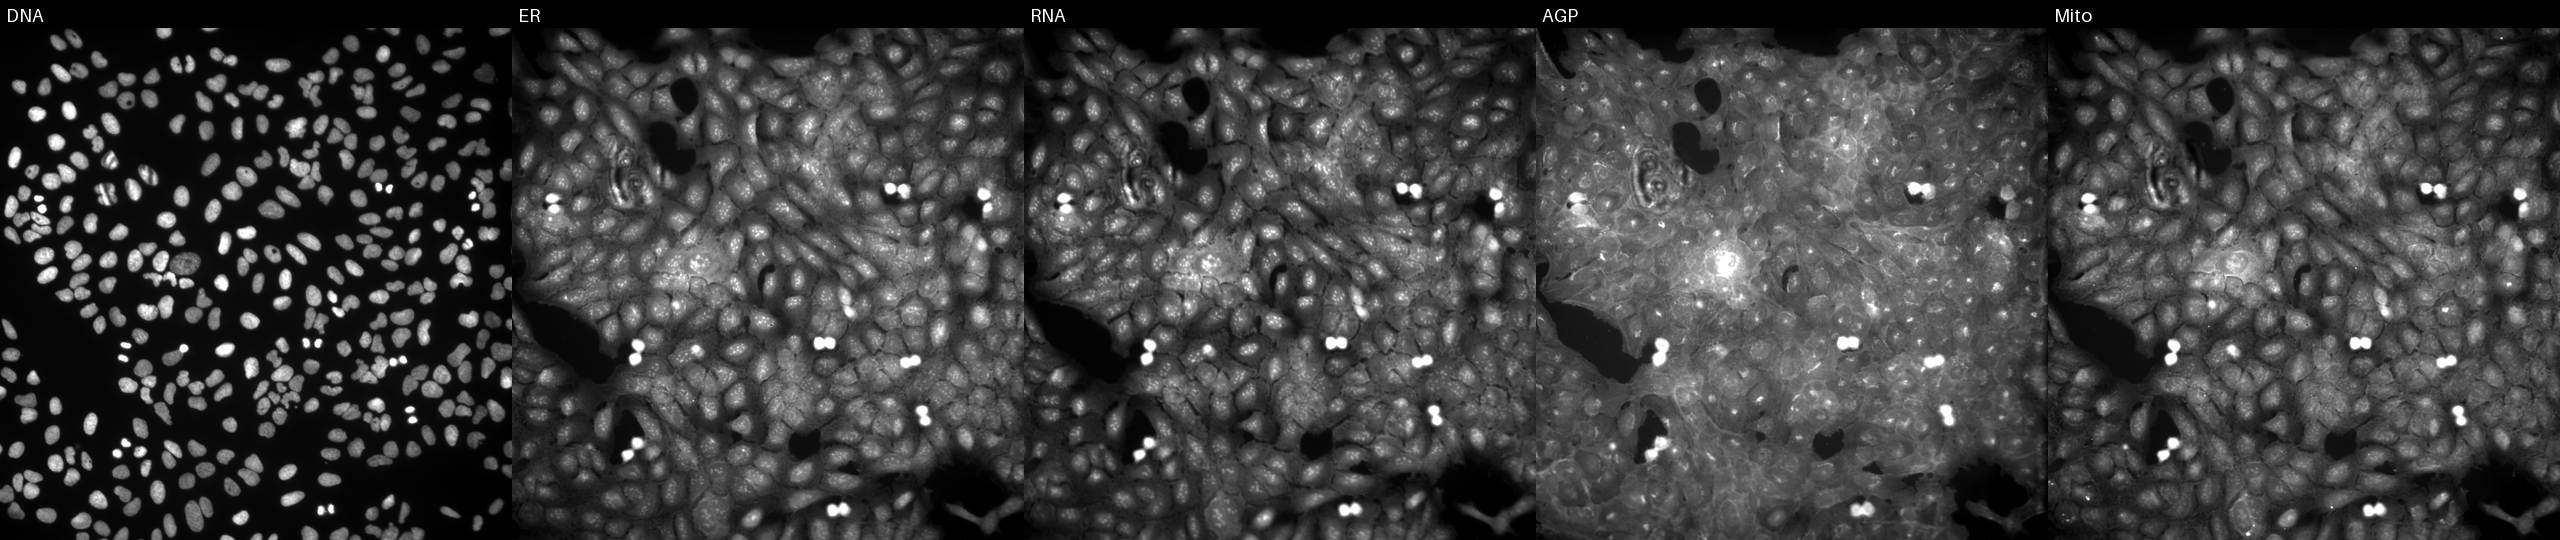
JUMP Cell Painting — COMPOUND plate. U2OS cells exposed to DMSO alone as a negative control (JUMP id JCP2022_033924). Panels show, left to right, DNA (nuclei); ER (endoplasmic reticulum); RNA (nucleoli and cytoplasmic RNA); AGP (actin cytoskeleton, Golgi, and plasma membrane); Mito (mitochondria).